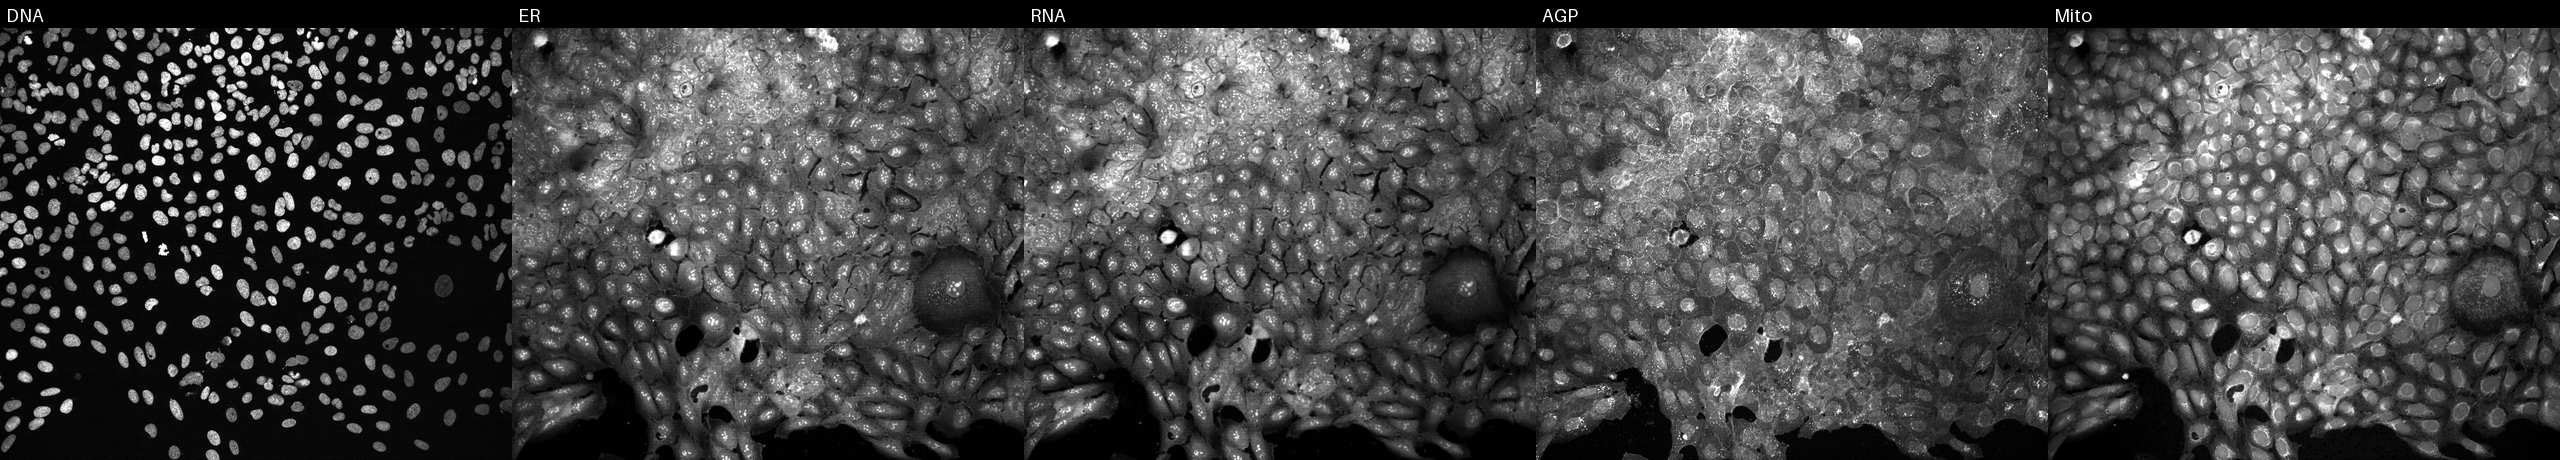
JUMP Cell Painting — CRISPR plate. U2OS cells with ISG20 knocked out by CRISPR (JUMP id JCP2022_803477). Channels (left→right): Hoechst 33342, concanavalin A, SYTO 14, phalloidin and WGA, MitoTracker.